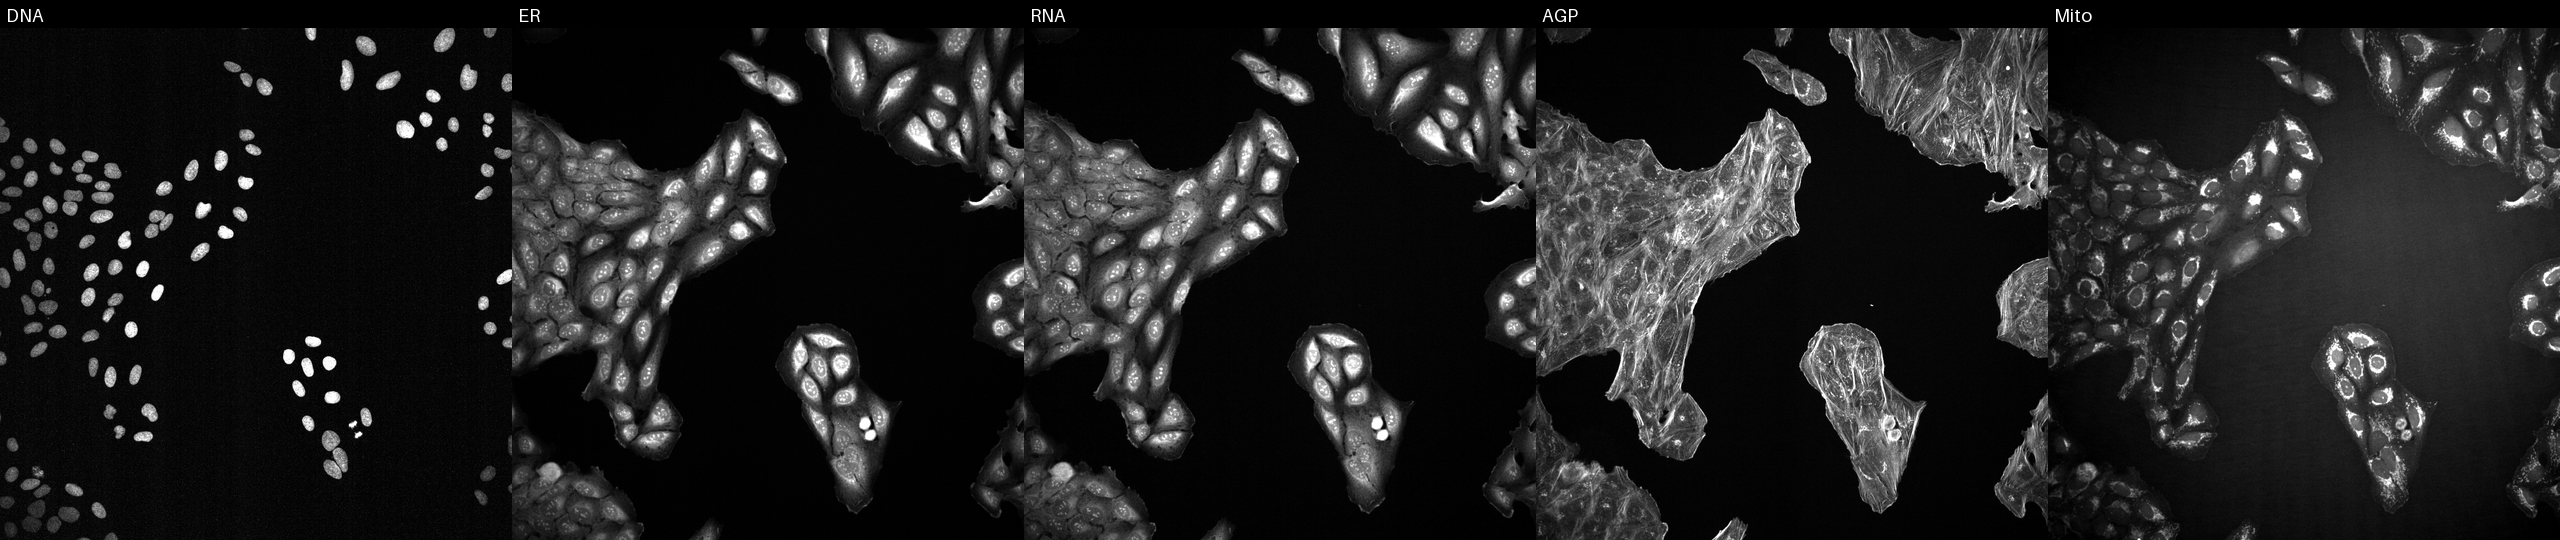
JUMP Cell Painting — TARGET2 plate. U2OS cells exposed to DMSO alone as a negative control. From left to right: Hoechst 33342, concanavalin A, SYTO 14, phalloidin and WGA, MitoTracker. Source 2, plate 1053599503, well D09.